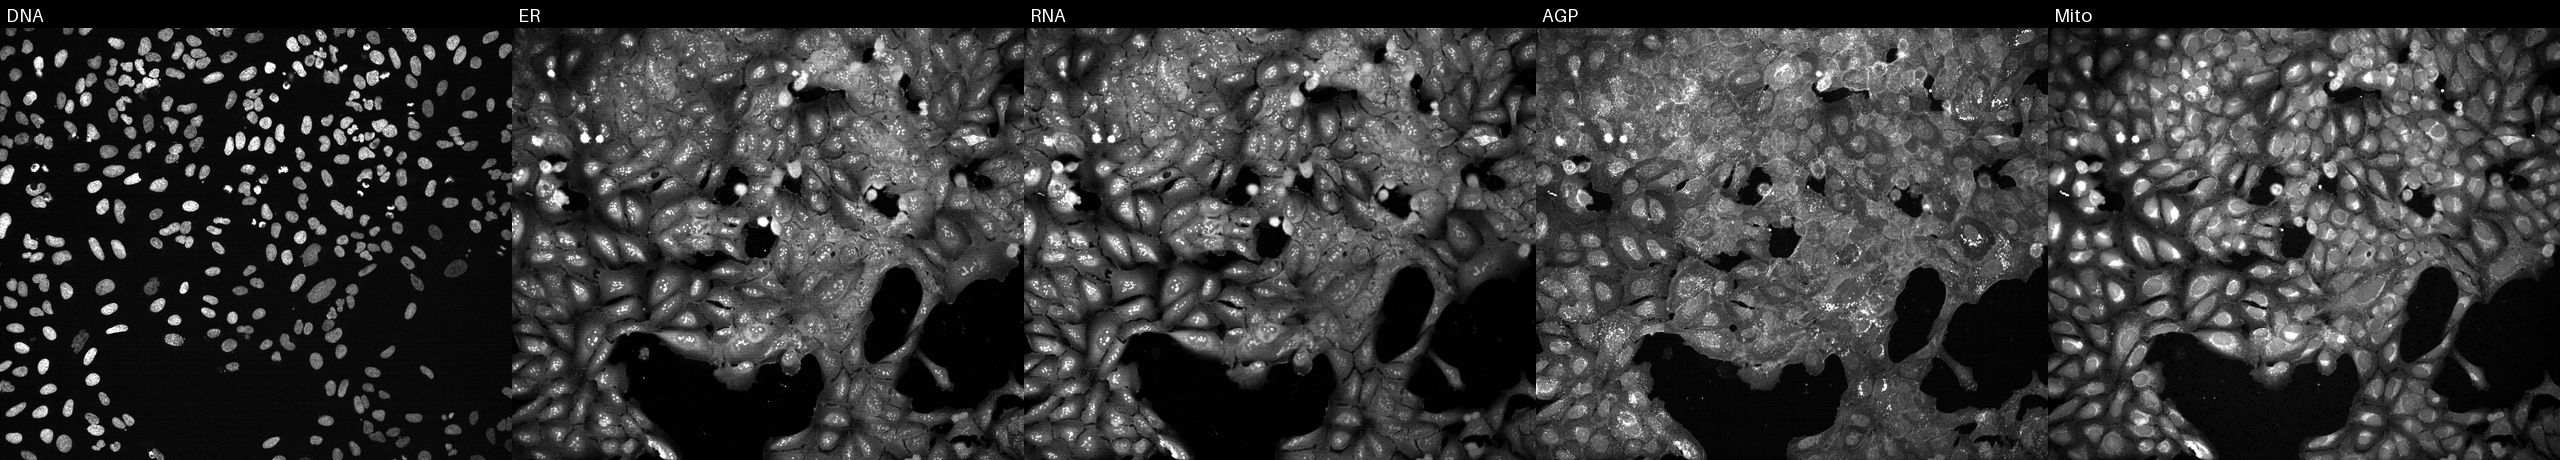
This image strip shows the five Cell Painting channels for a single field of U2OS cells following CRISPR knockout of GPAT4. From left to right: DNA (nuclei); ER (endoplasmic reticulum); RNA (nucleoli and cytoplasmic RNA); AGP (actin cytoskeleton, Golgi, and plasma membrane); Mito (mitochondria). Source 13, plate CP-CC9-R1-01, well E19.